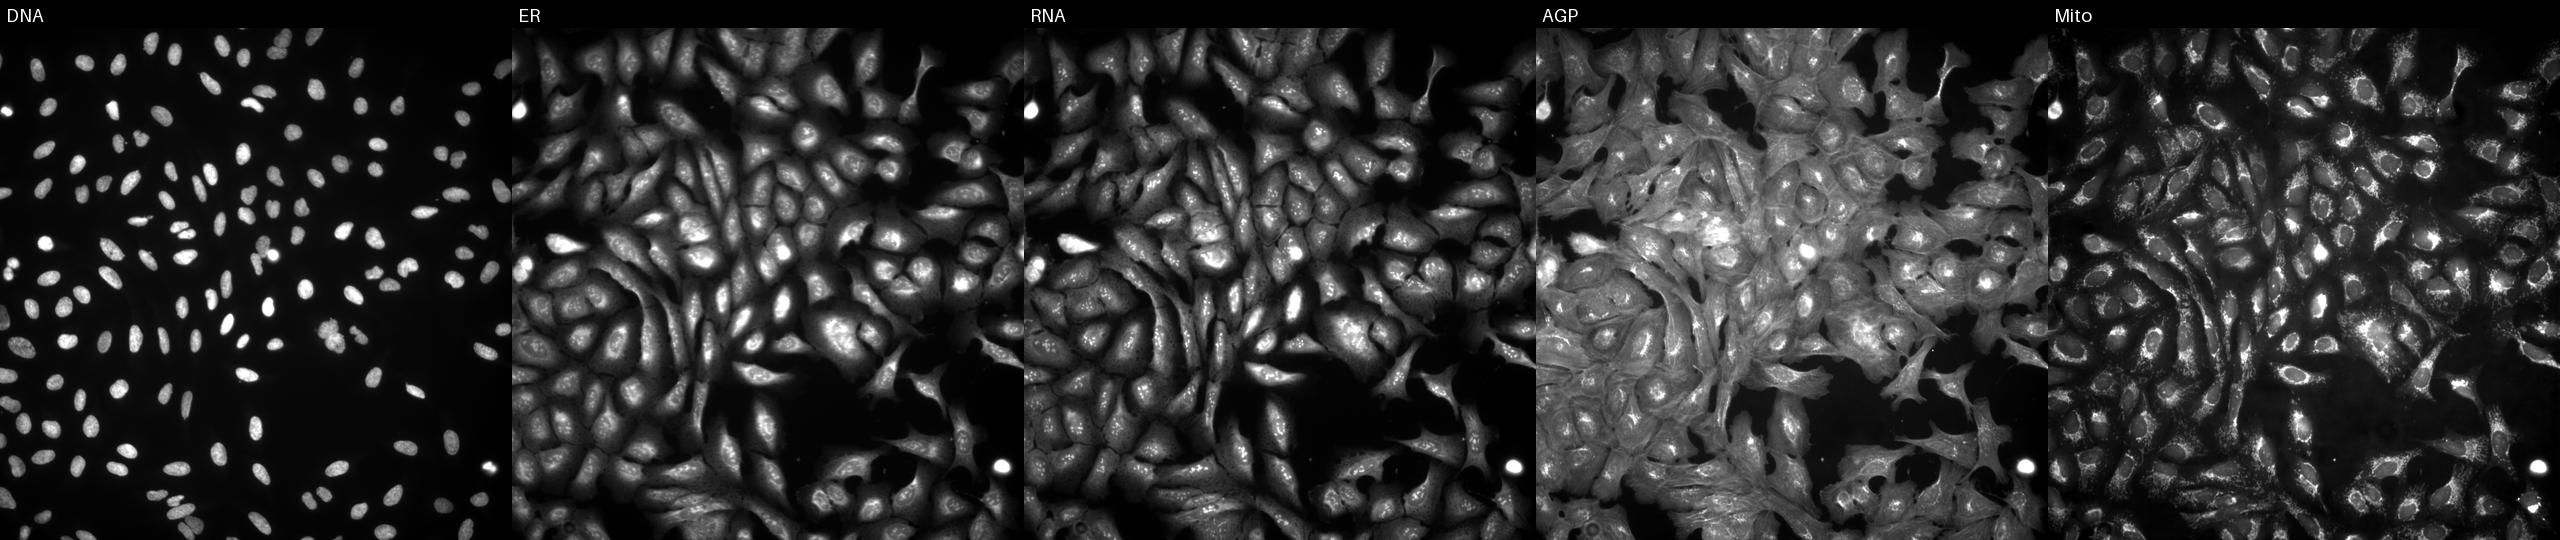
Panels show, left to right, DNA, ER, RNA, AGP, and Mito. U2OS osteosarcoma cells with TRNAU1AP overexpressed (ORF) (JUMP id JCP2022_911300). Cell Painting assay, JUMP-CP dataset.